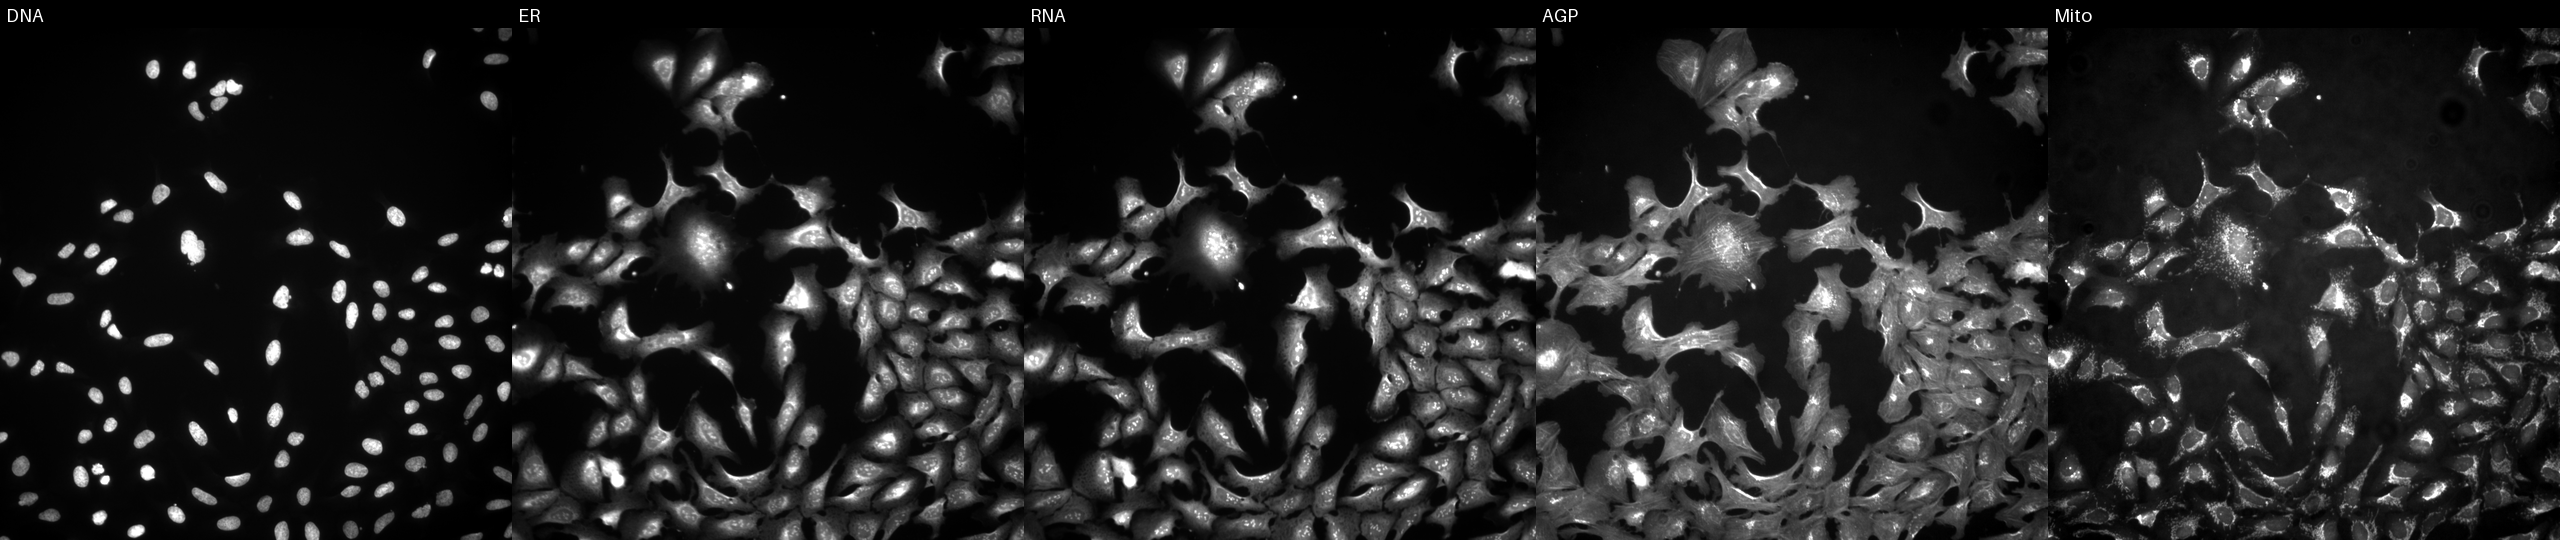
Channels (left→right): Hoechst 33342, concanavalin A, SYTO 14, phalloidin and WGA, MitoTracker. U2OS osteosarcoma cells expressing HcRed (ORF negative control). Cell Painting assay, JUMP-CP dataset. Source 4, plate BR00123509, well F04.